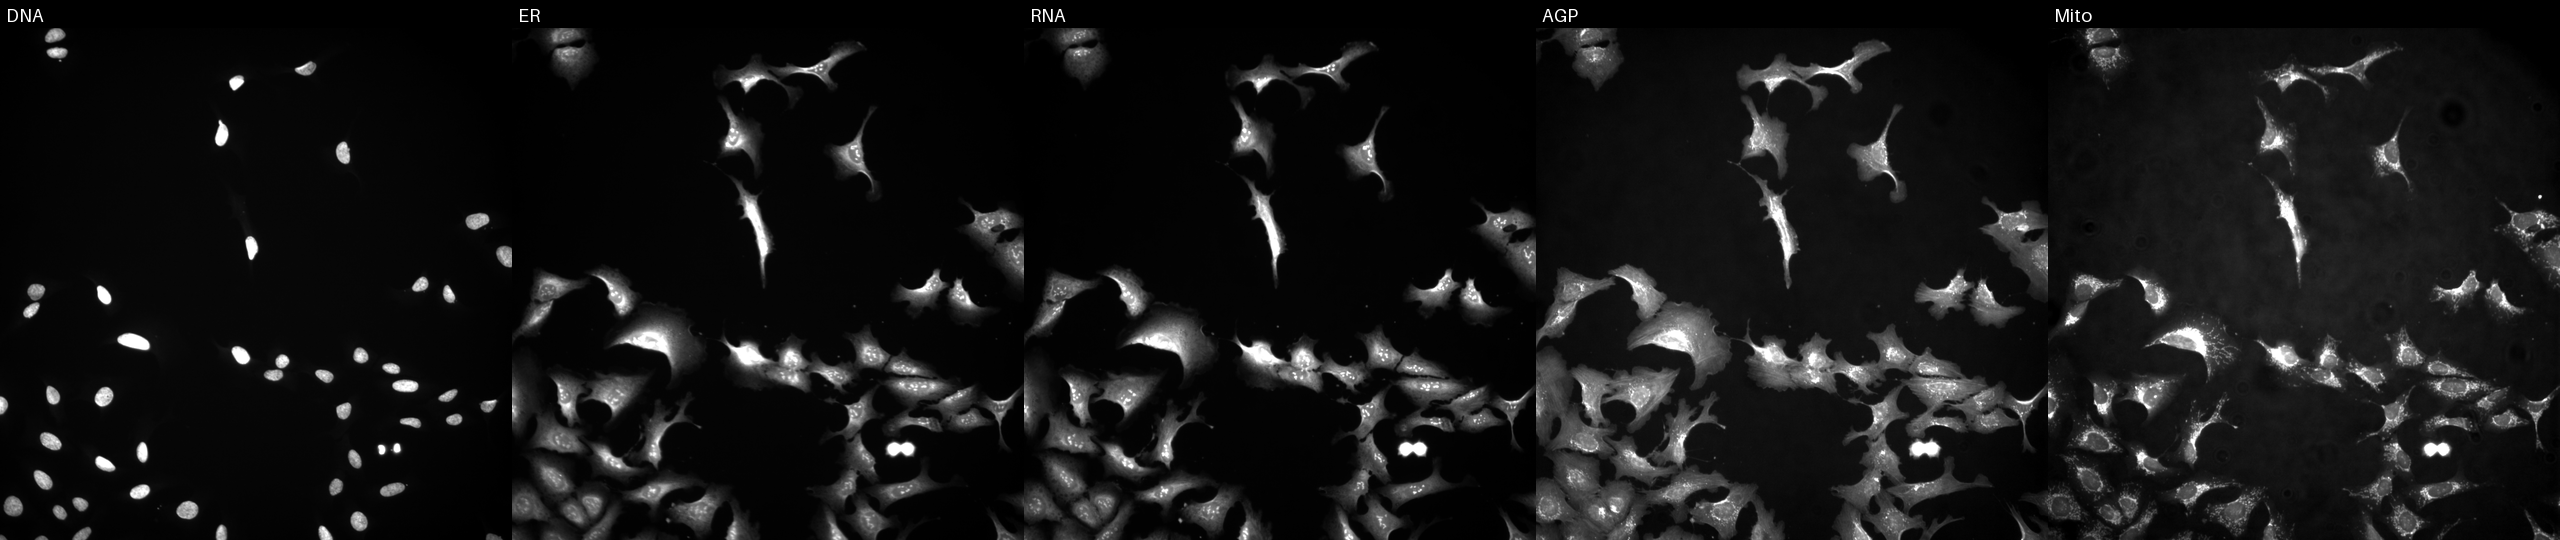
JUMP Cell Painting — ORF plate. U2OS cells transduced with an ORF construct for CYP4F11 (JUMP id JCP2022_908190). Channels (left→right): Hoechst 33342, concanavalin A, SYTO 14, phalloidin and WGA, MitoTracker. Source 4, plate BR00124787, well N05.